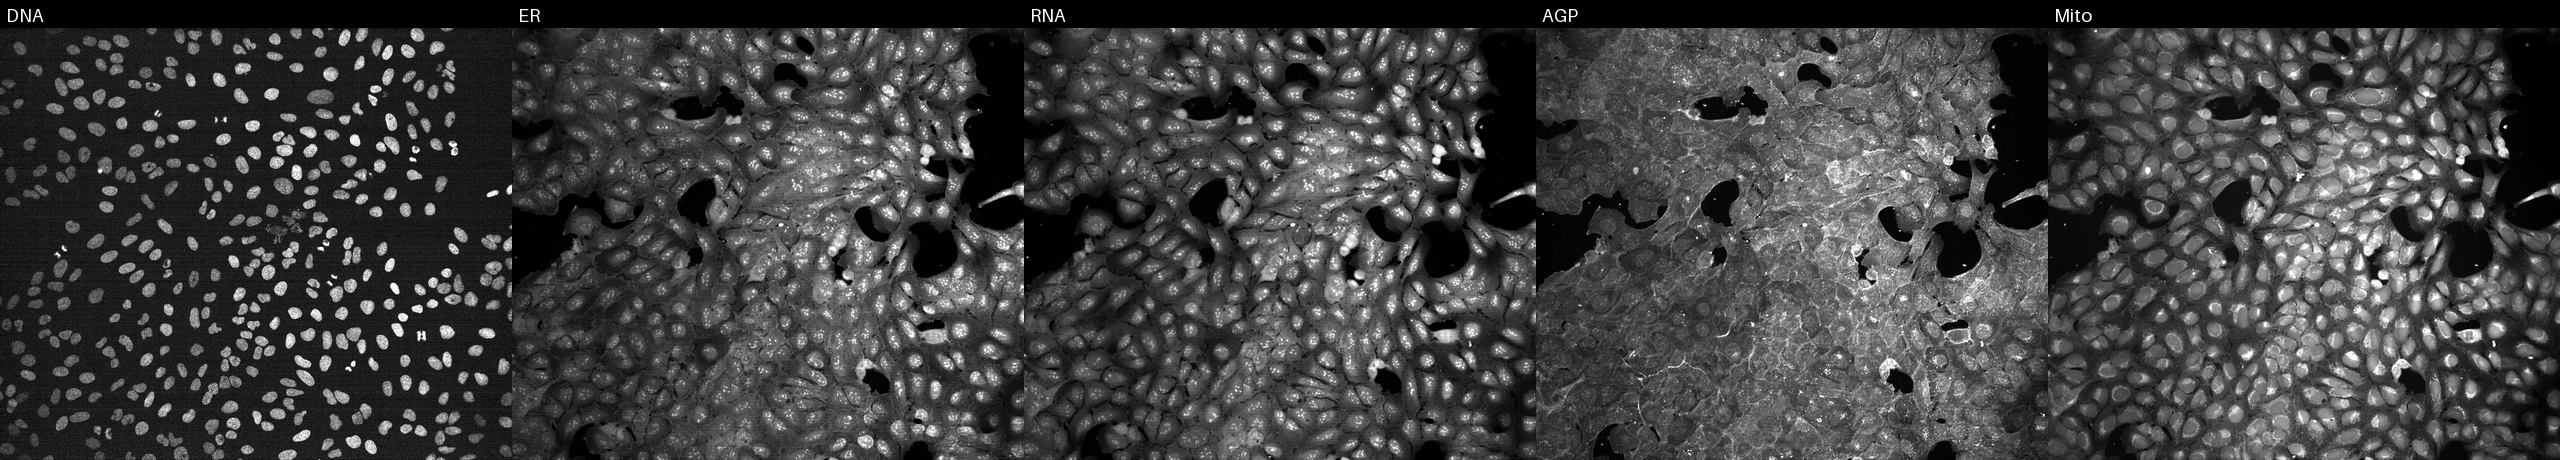
JUMP Cell Painting — TARGET2 plate. U2OS cells exposed to a small-molecule compound (InChIKey LENZDBCJOHFCAS-UHFFFAOYSA-N) [SMILES: NC(CO)(CO)CO]. Panels show, left to right, DNA (nuclei); ER (endoplasmic reticulum); RNA (nucleoli and cytoplasmic RNA); AGP (actin cytoskeleton, Golgi, and plasma membrane); Mito (mitochondria).